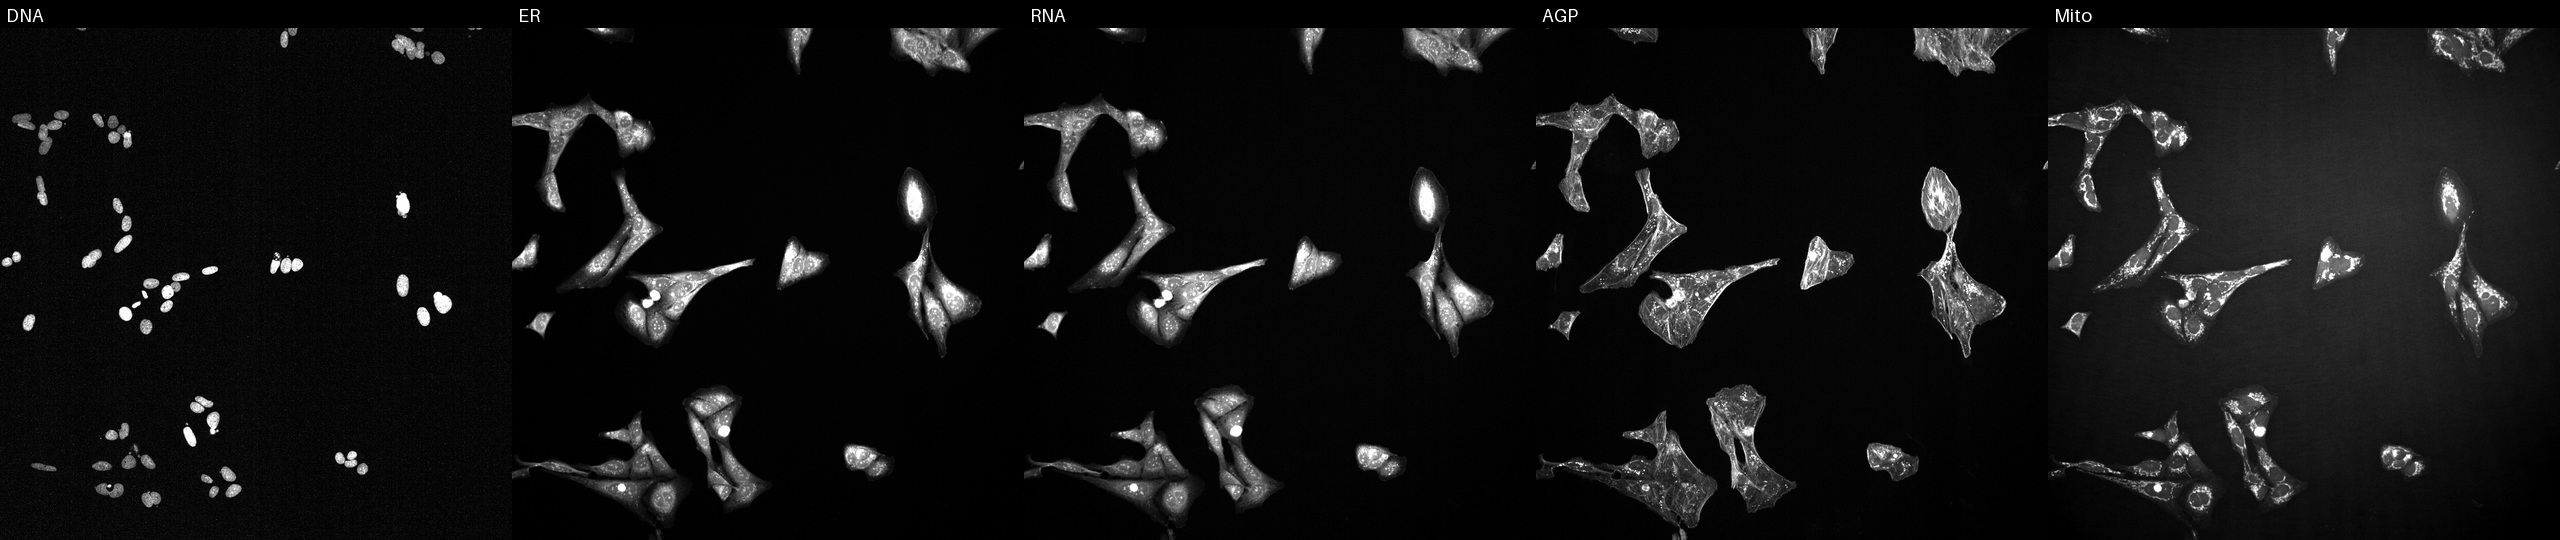
JUMP Cell Painting — TARGET2 plate. U2OS cells exposed to a small-molecule compound (InChIKey JOOXLOJCABQBSG-UHFFFAOYSA-N) (JUMP id JCP2022_041139). Channels (left→right): Hoechst 33342, concanavalin A, SYTO 14, phalloidin and WGA, MitoTracker. Source 2, plate 1053599503, well M22.